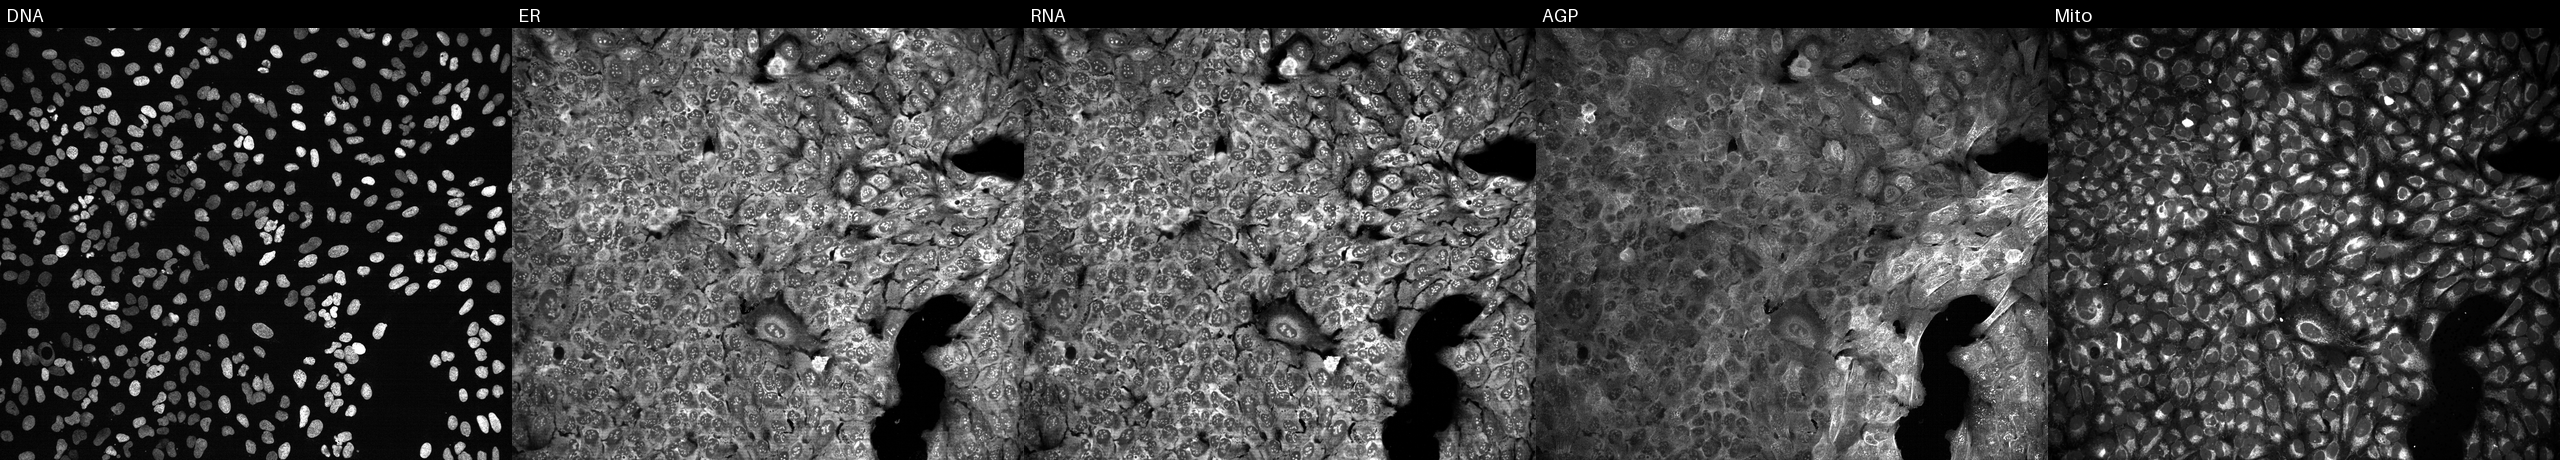
Five-channel Cell Painting image of U2OS cells CRISPR-edited to disrupt ACTN1 (JUMP id JCP2022_800152). Panels show, left to right, Hoechst 33342, concanavalin A, SYTO 14, phalloidin and WGA, MitoTracker.